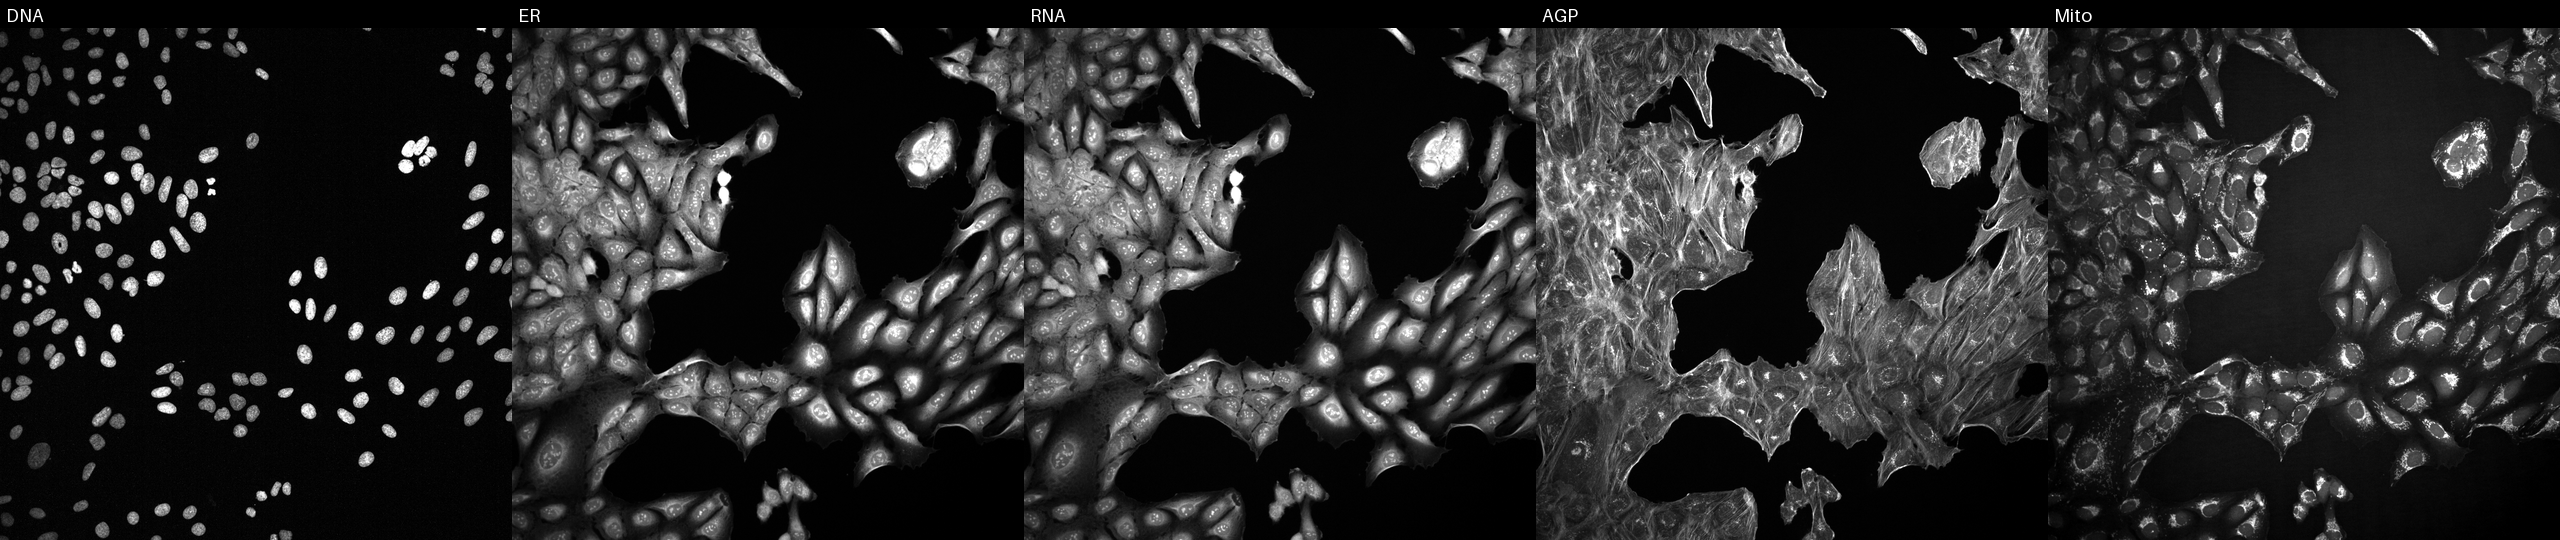
U2OS cells, Cell Painting assay, treated with a small-molecule compound (InChIKey VRCJDYZJCBZTMV-UHFFFAOYSA-N) (JUMP id JCP2022_095741). The five panels, left to right, show DNA (nuclei); ER (endoplasmic reticulum); RNA (nucleoli and cytoplasmic RNA); AGP (actin cytoskeleton, Golgi, and plasma membrane); Mito (mitochondria). Each panel is percentile-stretched 16-bit fluorescence.